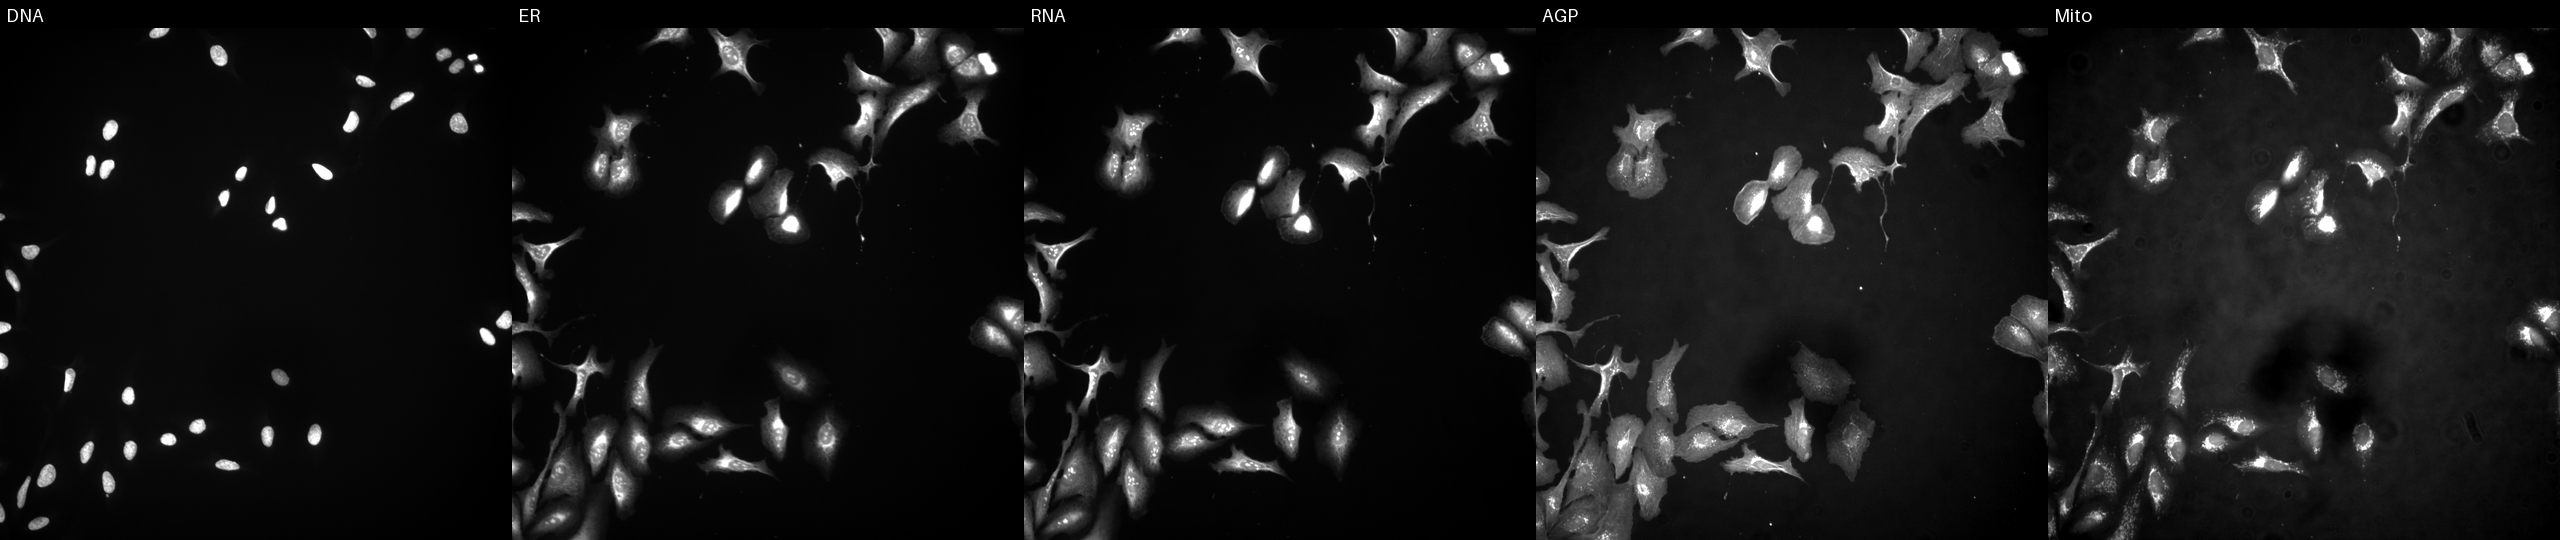
Channels (left→right): DNA, ER, RNA, AGP, and Mito. U2OS osteosarcoma cells overexpressing ARL4C via ORF transduction (JUMP id JCP2022_902175). Cell Painting assay, JUMP-CP dataset. Source 4, plate BR00124790, well N11.